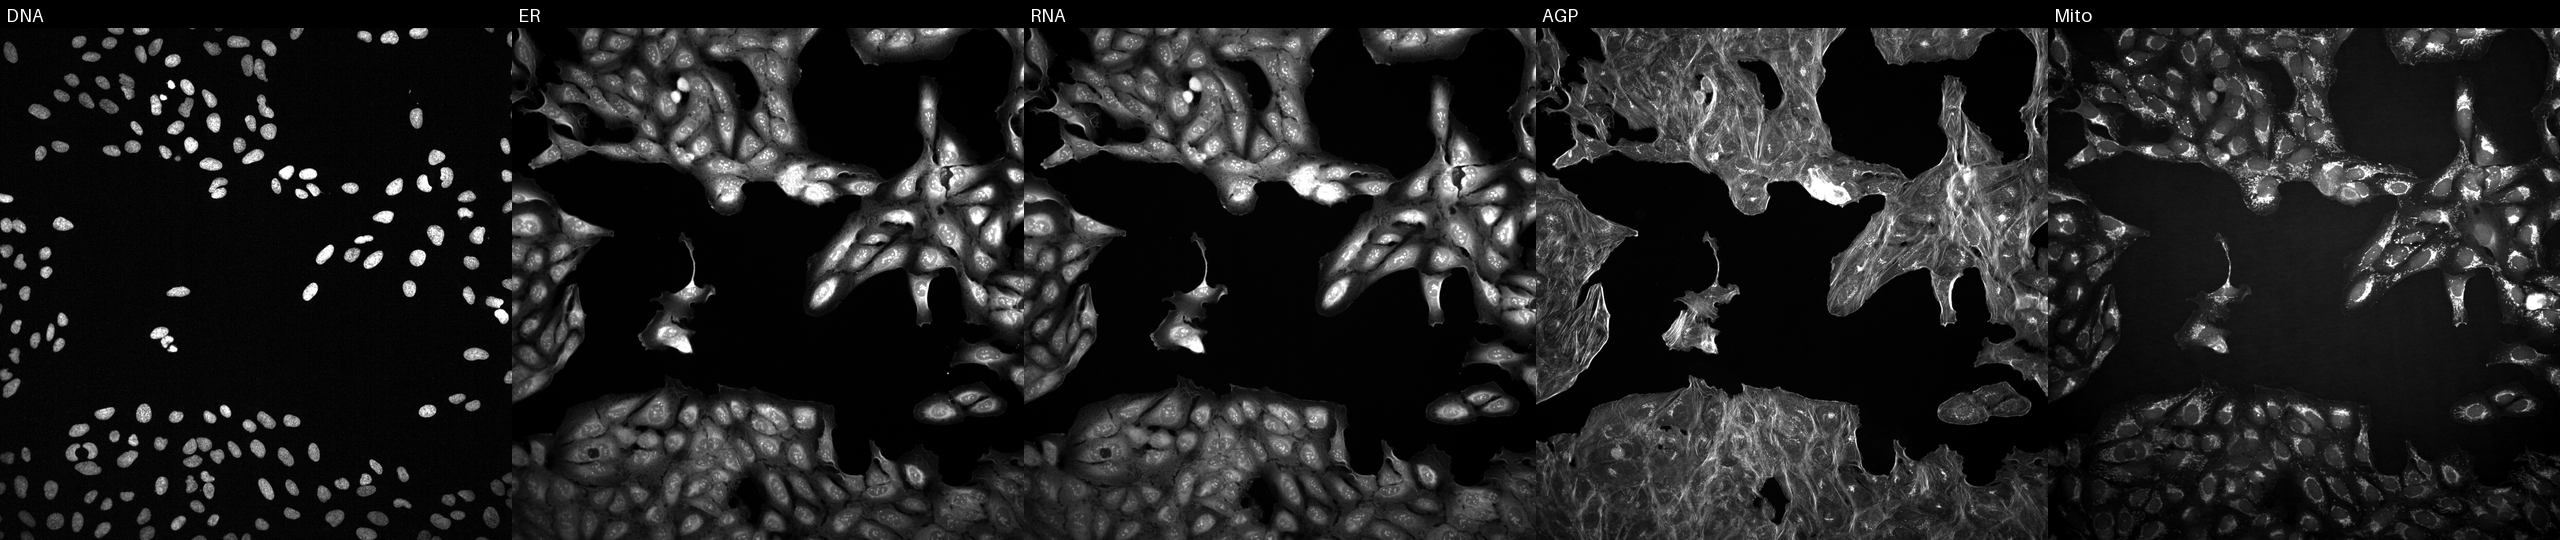
U2OS cells, Cell Painting assay, with an unidentified perturbation (not annotated in JUMP metadata). The five panels, left to right, show Hoechst 33342, concanavalin A, SYTO 14, phalloidin and WGA, MitoTracker. Each panel is percentile-stretched 16-bit fluorescence.